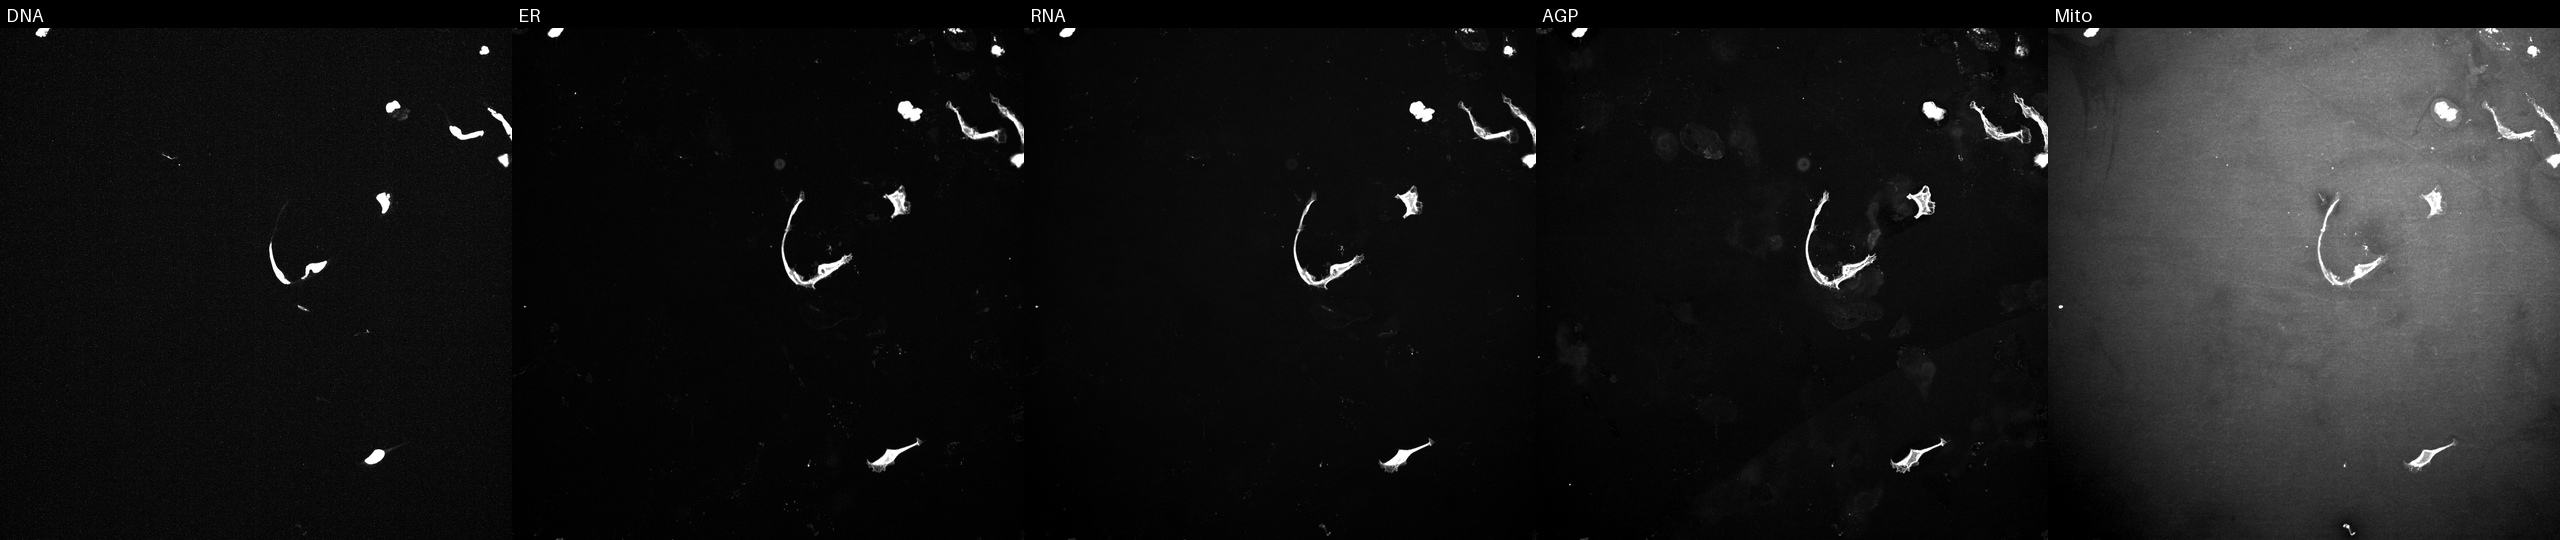
Five-channel Cell Painting image of U2OS cells treated with a small-molecule compound (InChIKey HYFHYPWGAURHIV-UHFFFAOYSA-N) [SMILES: COC(=O)CC(O)(CCCC(C)(C)O)C(=O)OC1C(OC)=CC23CCCN2CCc2cc4c(cc2C13)OCO4] (JUMP id JCP2022_033400). Channels (left→right): DNA (nuclei); ER (endoplasmic reticulum); RNA (nucleoli and cytoplasmic RNA); AGP (actin cytoskeleton, Golgi, and plasma membrane); Mito (mitochondria).